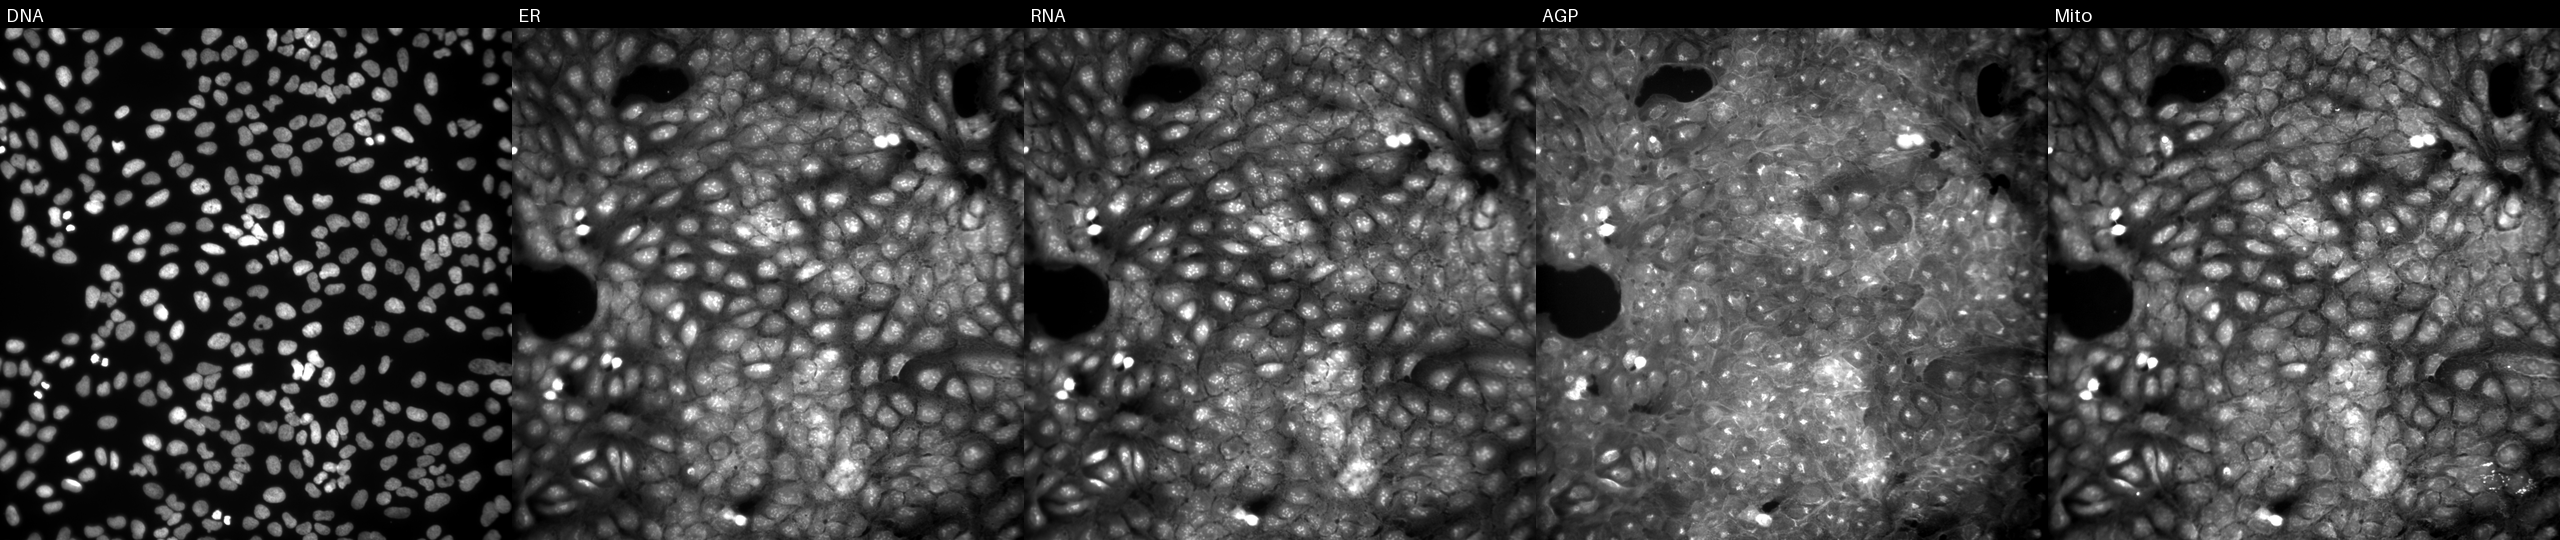
This image strip shows the five Cell Painting channels for a single field of U2OS cells treated with DMSO vehicle only (negative control) (JUMP id JCP2022_033924). The five panels, left to right, show DNA, ER, RNA, AGP, and Mito.